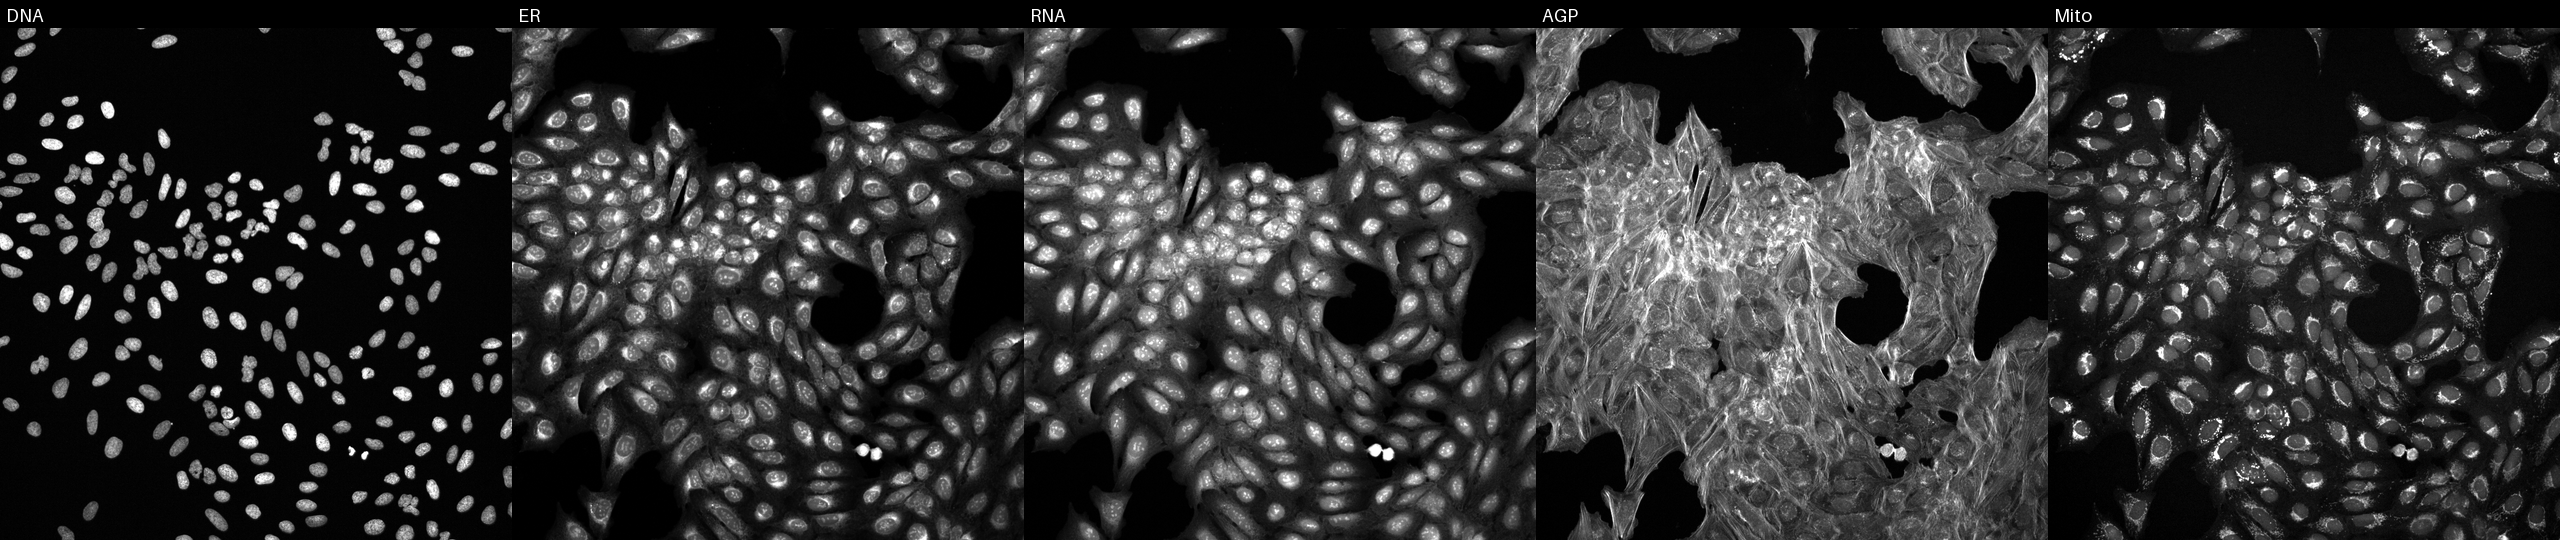
Five-channel Cell Painting image of U2OS cells exposed to a small-molecule compound (InChIKey FJOOMSOPLJNZRU-UHFFFAOYSA-N) (JUMP id JCP2022_021060). The five panels, left to right, show DNA, ER, RNA, AGP, and Mito.